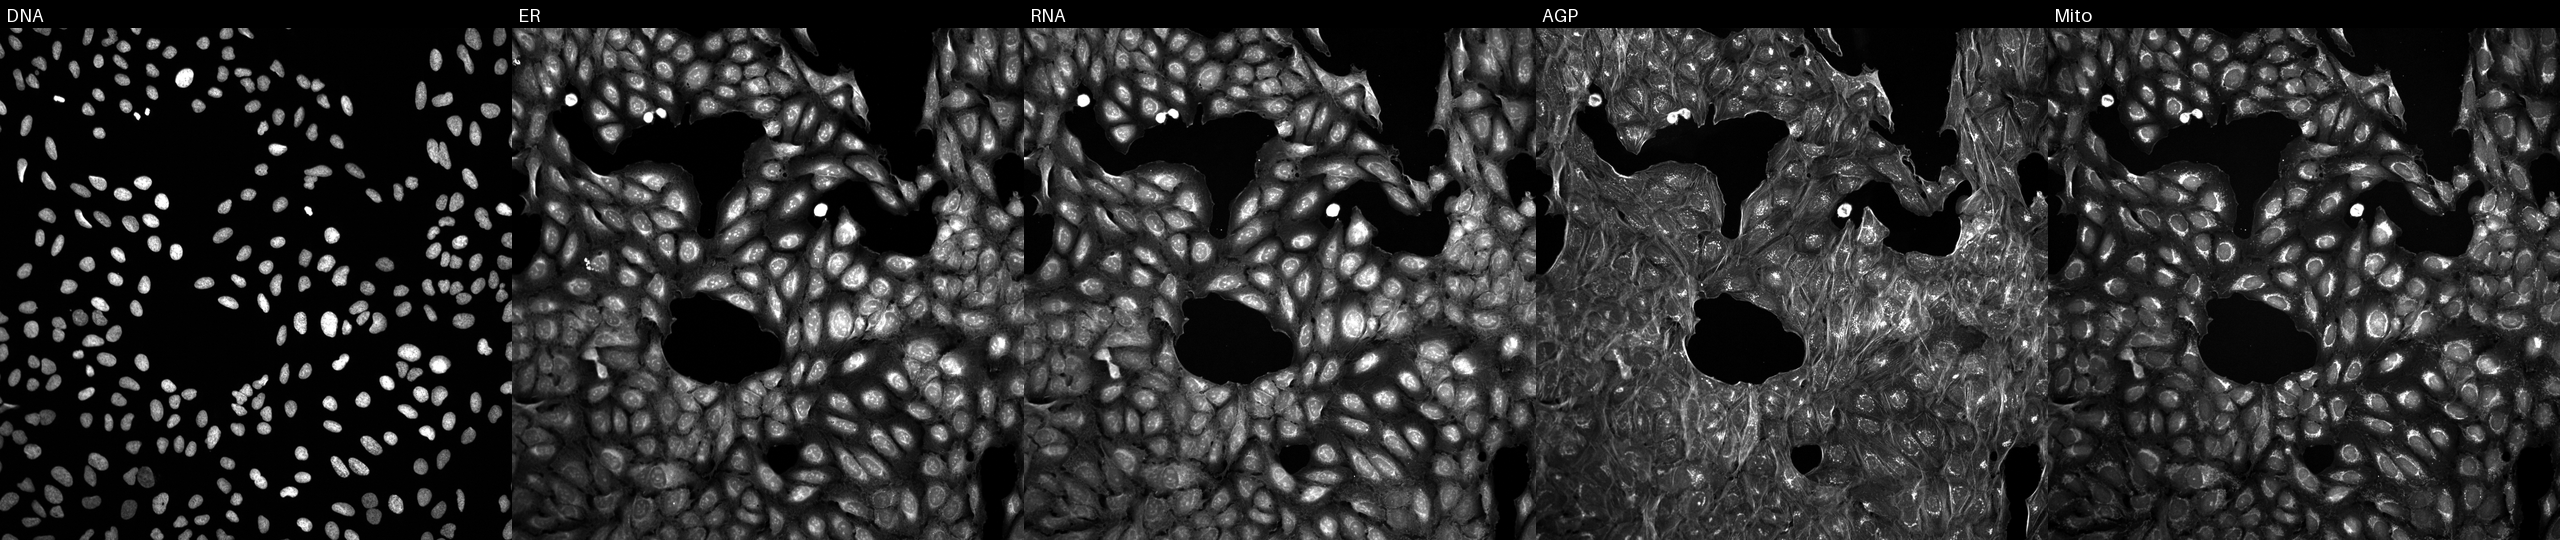
Channels (left→right): Hoechst 33342, concanavalin A, SYTO 14, phalloidin and WGA, MitoTracker. U2OS osteosarcoma cells exposed to a small-molecule compound (InChIKey IYVCIFJUDFKFKS-UHFFFAOYSA-N) [SMILES: COCc1nc(CCNC(O)c2cc(O)n(Cc3ccc(C)cc3)c2)no1] (JUMP id JCP2022_038213). Cell Painting assay, JUMP-CP dataset.